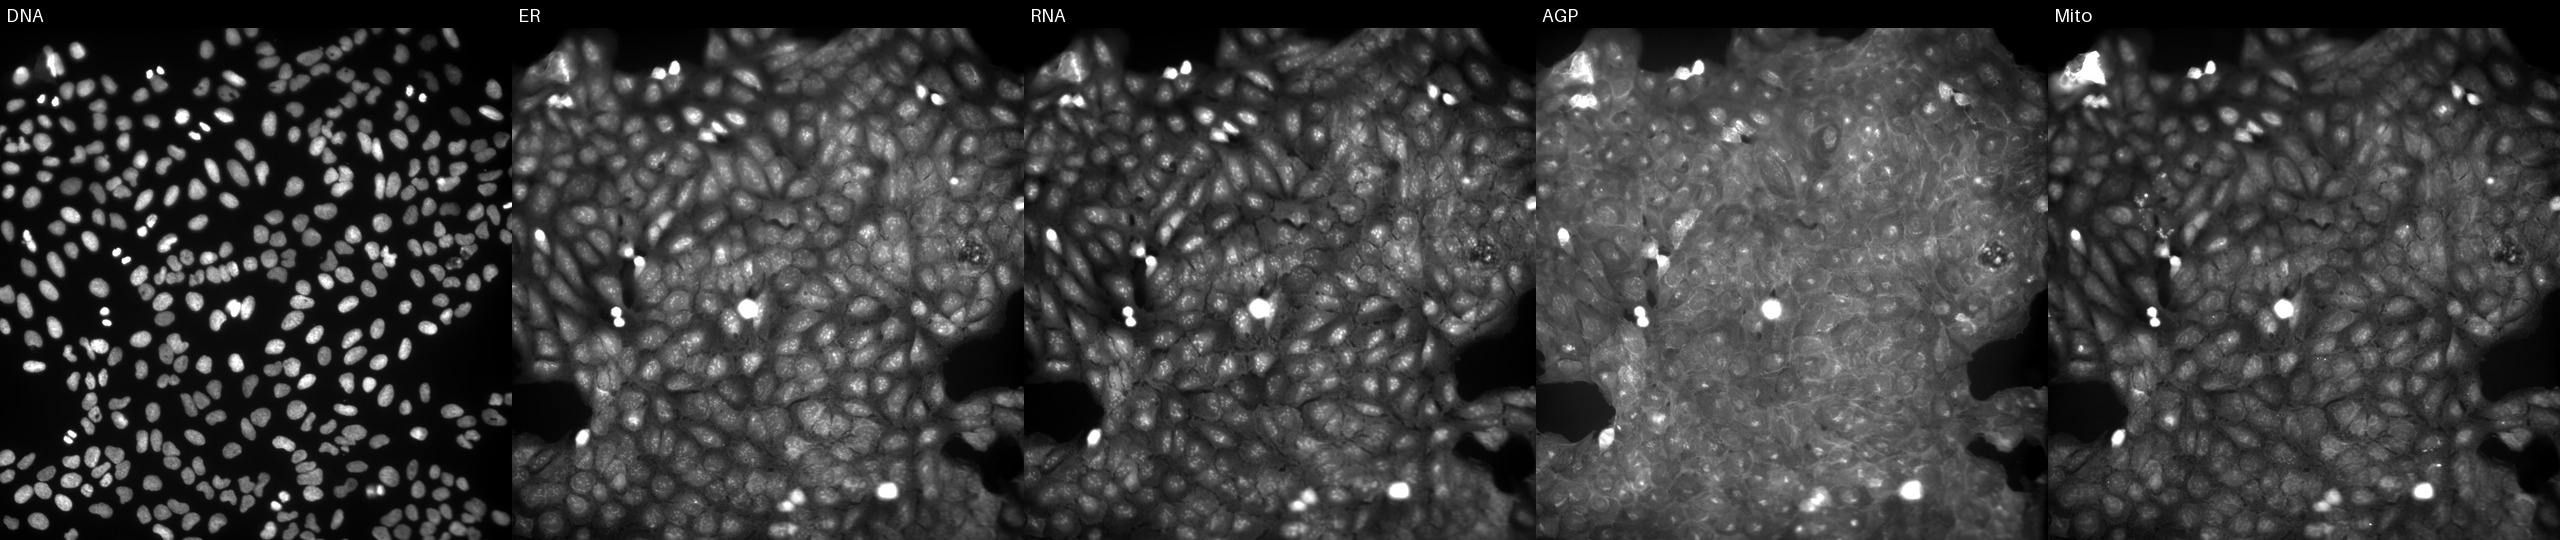
JUMP Cell Painting — COMPOUND plate. U2OS cells exposed to a small-molecule compound (JUMP id JCP2022_105664). Panels show, left to right, Hoechst 33342, concanavalin A, SYTO 14, phalloidin and WGA, MitoTracker. Source 9, plate GR00003382, well AC33.